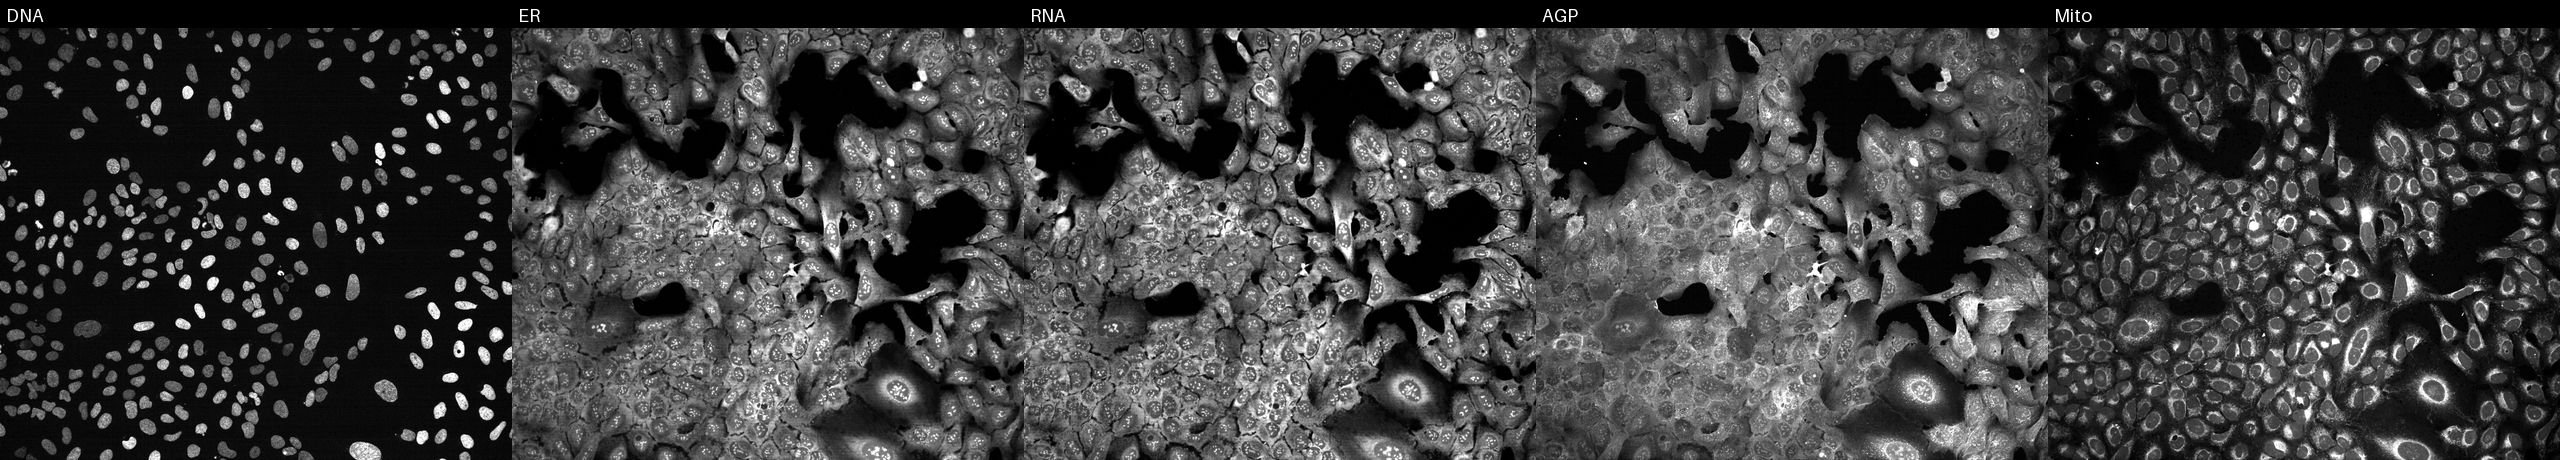
High-content fluorescence microscopy (Cell Painting). Cell line: U2OS. Perturbation: following CRISPR knockout of WISP3 (JUMP id JCP2022_807689). The five panels, left to right, show DNA (nuclei); ER (endoplasmic reticulum); RNA (nucleoli and cytoplasmic RNA); AGP (actin cytoskeleton, Golgi, and plasma membrane); Mito (mitochondria).